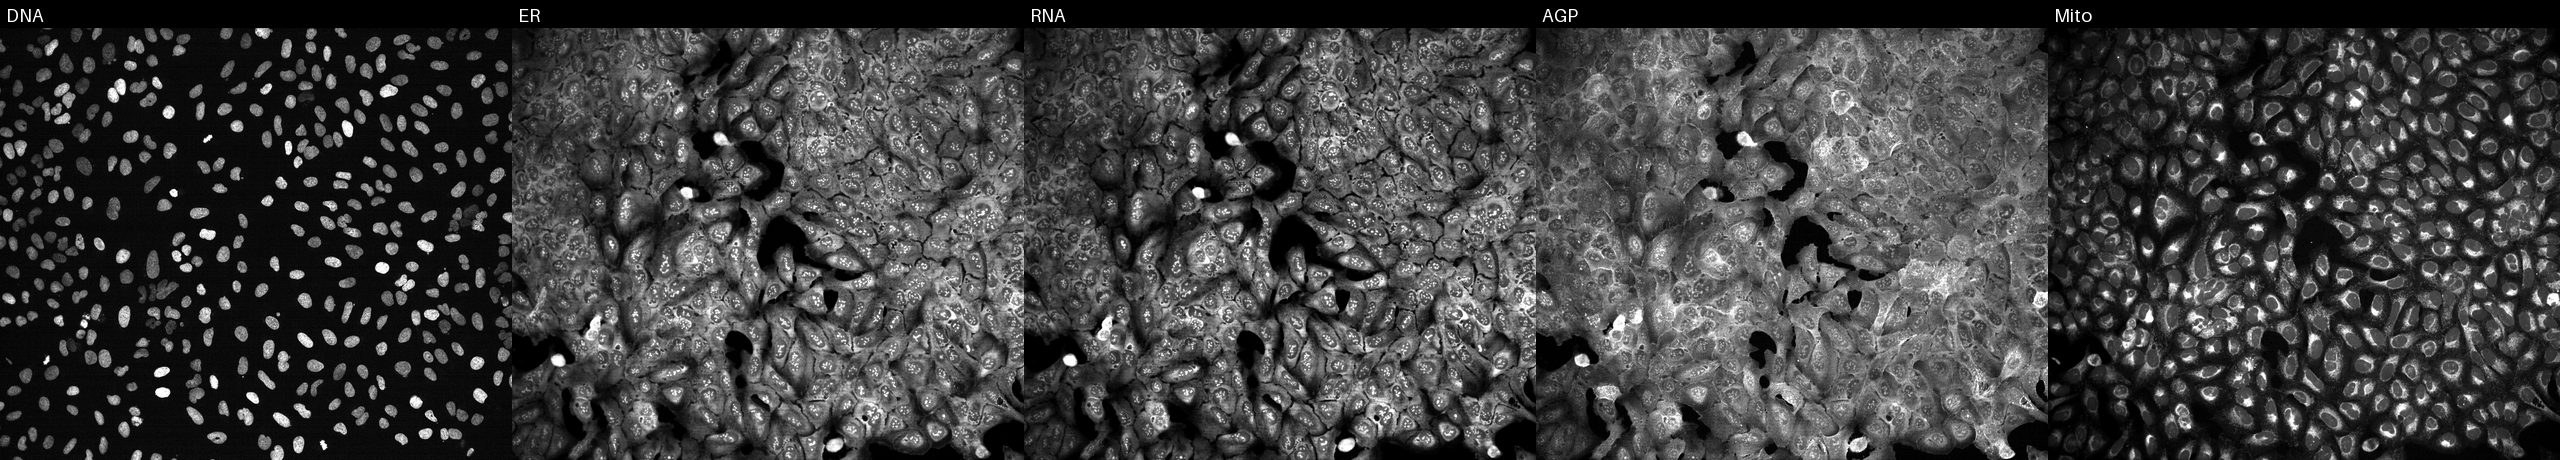
U2OS cells, Cell Painting assay, with SLC16A2 knocked out by CRISPR. The five panels, left to right, show DNA (nuclei); ER (endoplasmic reticulum); RNA (nucleoli and cytoplasmic RNA); AGP (actin cytoskeleton, Golgi, and plasma membrane); Mito (mitochondria). Each panel is percentile-stretched 16-bit fluorescence.